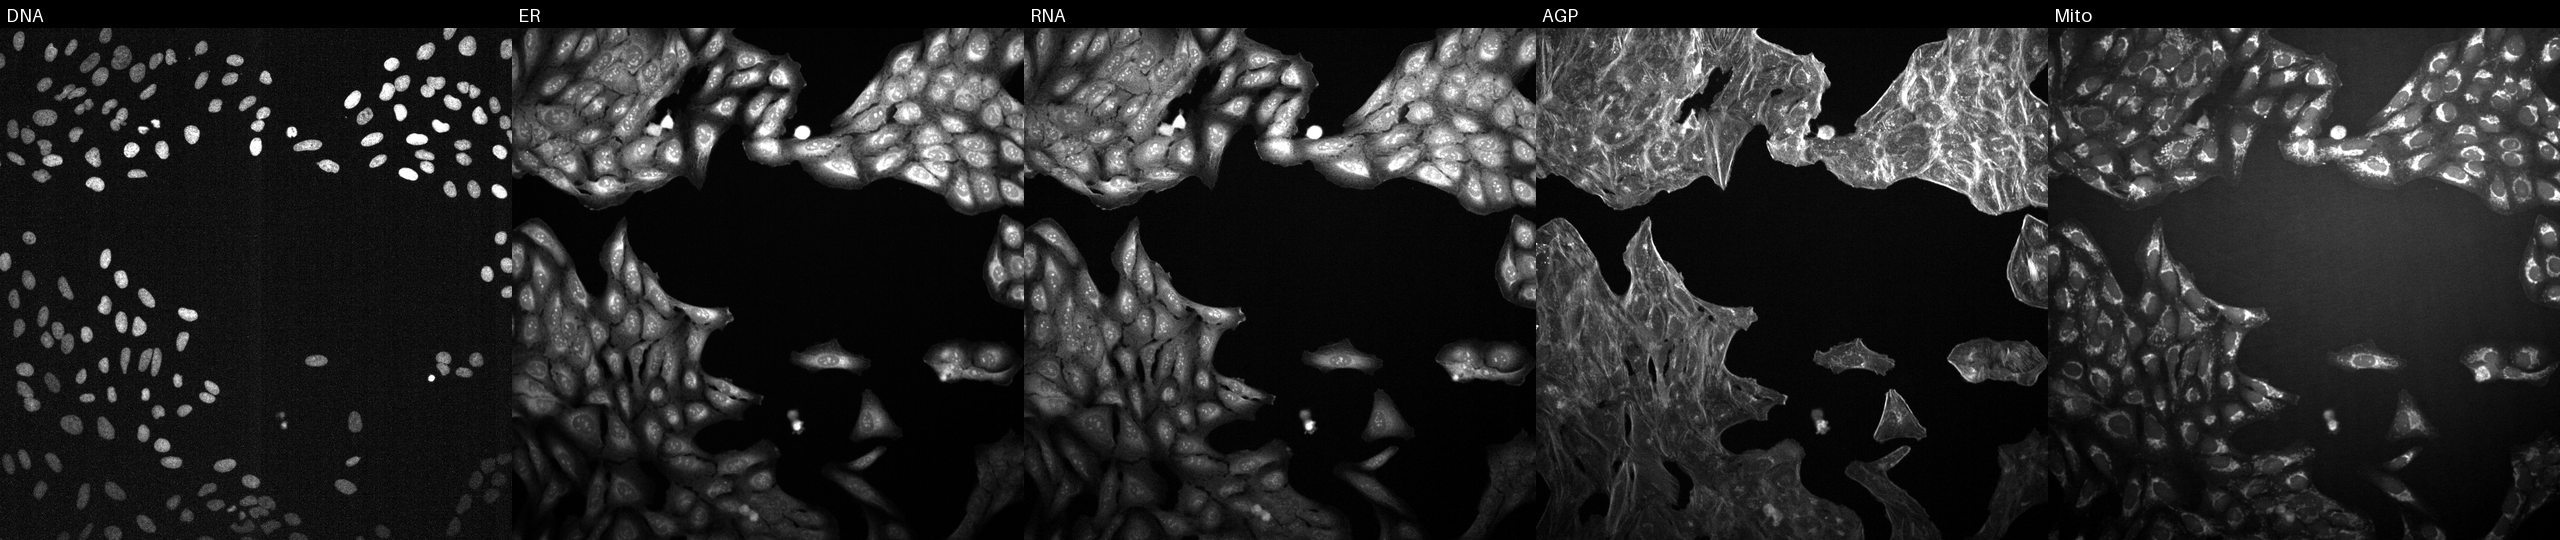
Five-channel Cell Painting image of U2OS cells perturbed with a small-molecule compound (InChIKey REZGGXNDEMKIQB-UHFFFAOYSA-N). Channels (left→right): Hoechst 33342, concanavalin A, SYTO 14, phalloidin and WGA, MitoTracker.